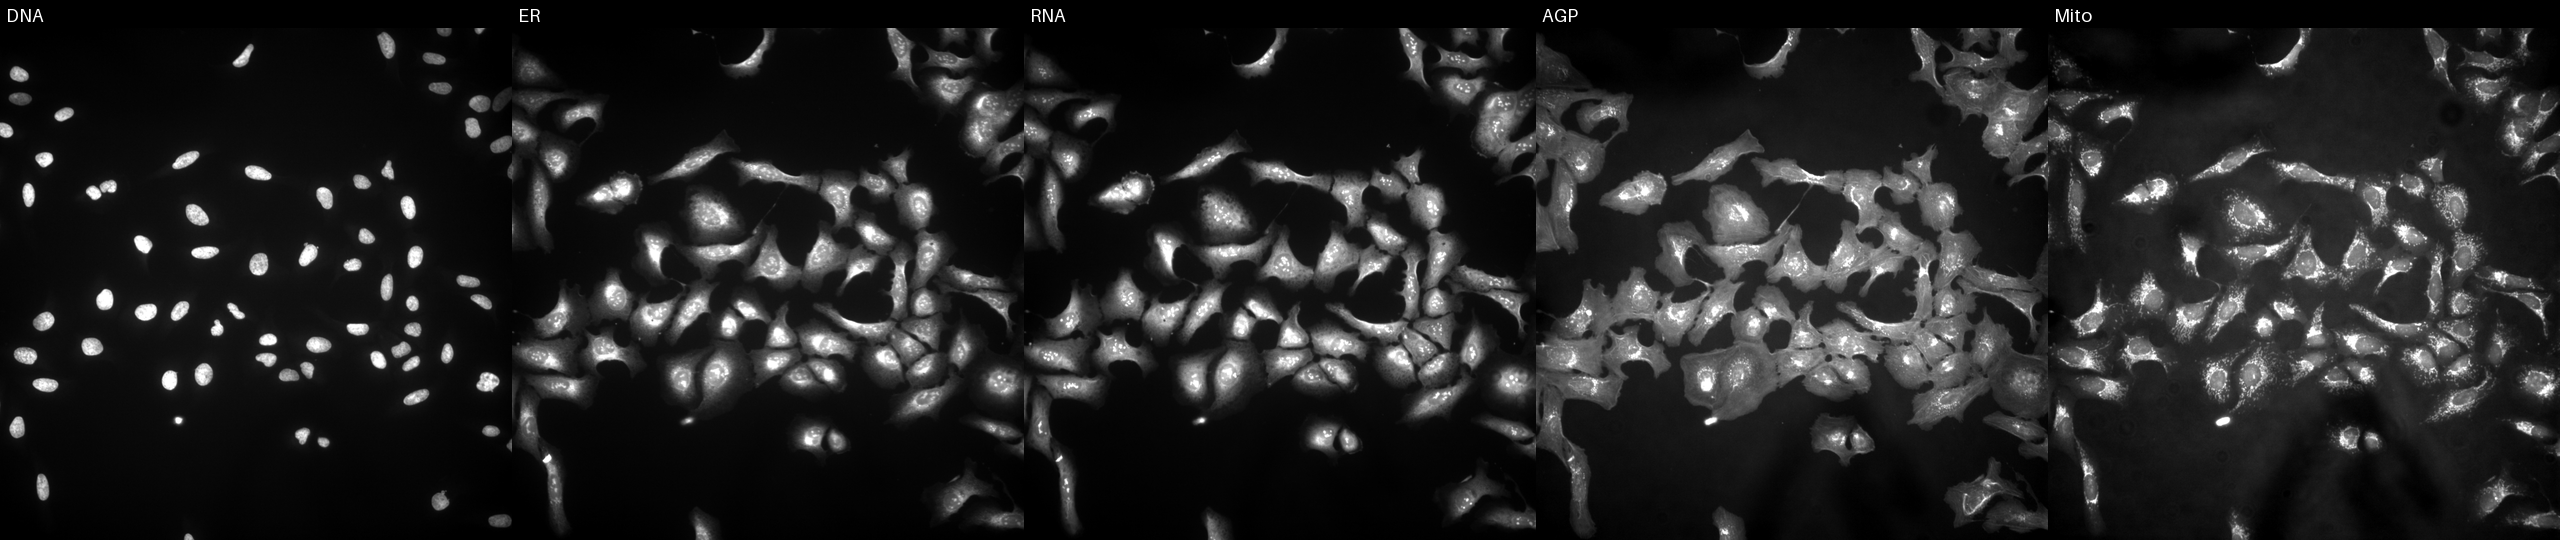
Panels show, left to right, DNA (nuclei); ER (endoplasmic reticulum); RNA (nucleoli and cytoplasmic RNA); AGP (actin cytoskeleton, Golgi, and plasma membrane); Mito (mitochondria). U2OS osteosarcoma cells overexpressing CORO2B via ORF transduction (JUMP id JCP2022_907099). Cell Painting assay, JUMP-CP dataset.